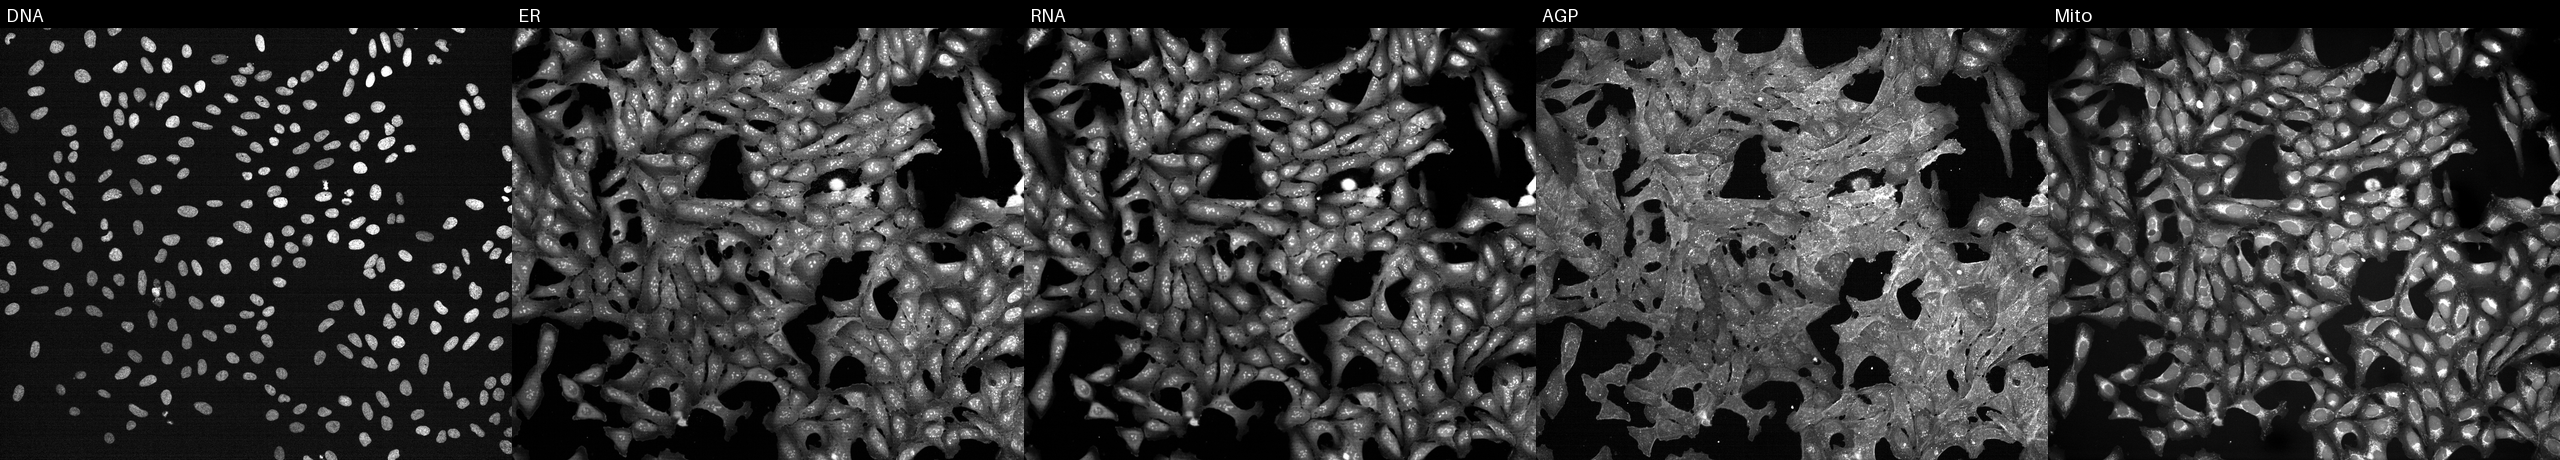
This image strip shows the five Cell Painting channels for a single field of U2OS cells treated with a small-molecule compound (InChIKey LENZDBCJOHFCAS-UHFFFAOYSA-N). The five panels, left to right, show Hoechst 33342, concanavalin A, SYTO 14, phalloidin and WGA, MitoTracker.